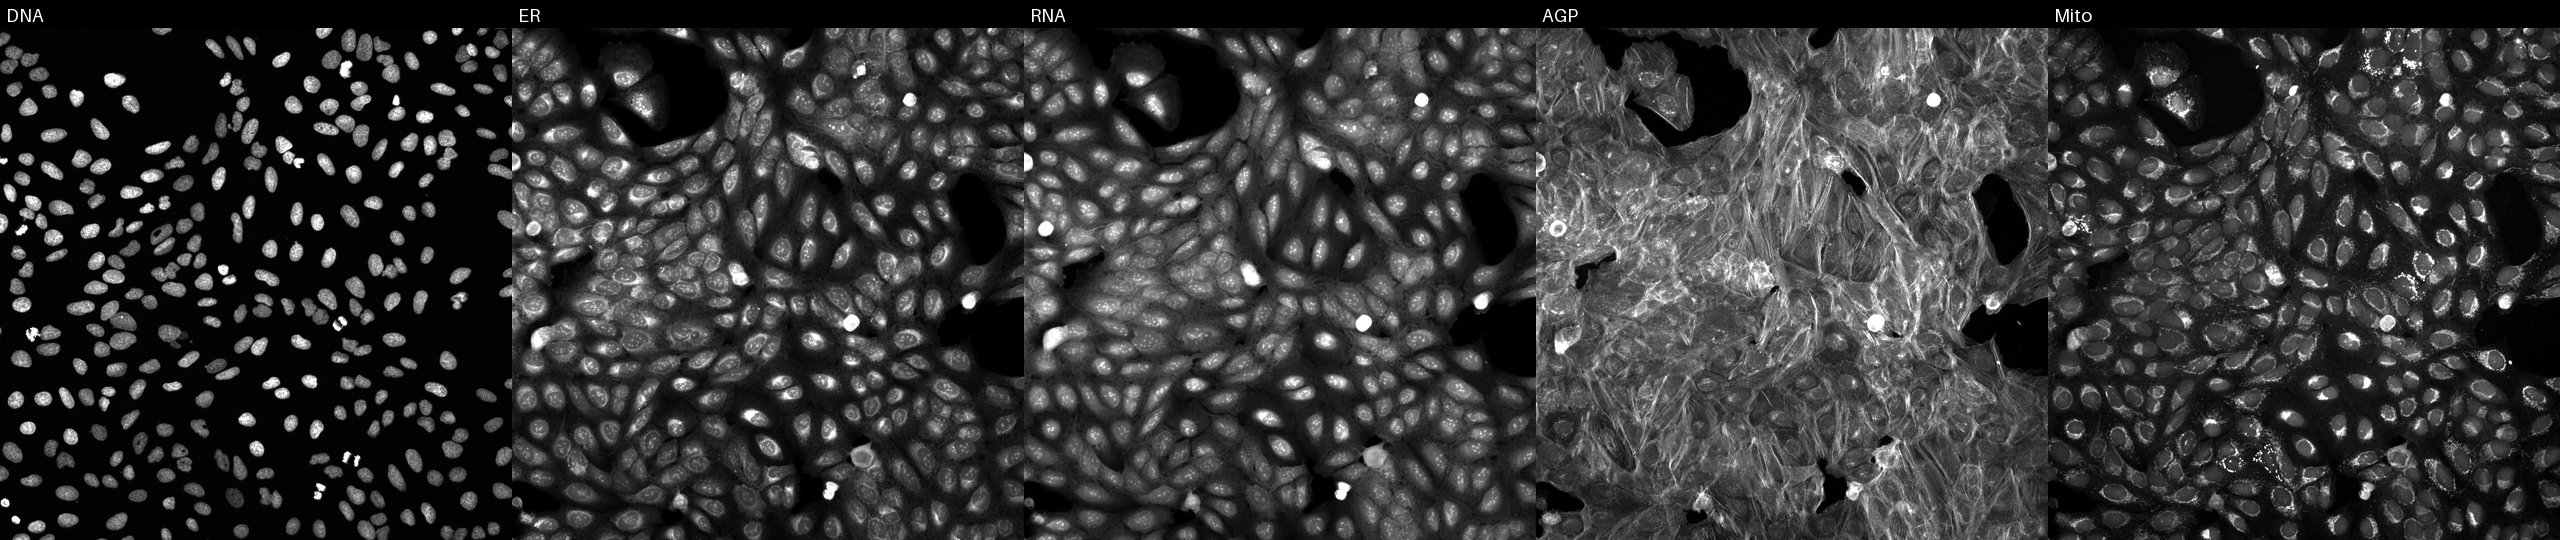
High-content fluorescence microscopy (Cell Painting). Cell line: U2OS. Perturbation: treated with a small-molecule compound (InChIKey HGVDHZBSSITLCT-UHFFFAOYSA-N) [SMILES: CN1CCc2nc(C(=O)NC3CC(C(=O)N(C)C)CCC3NC(=O)C(=O)N=c3ccc(Cl)c[nH]3)sc2C1] (JUMP id JCP2022_030094). The five panels, left to right, show DNA (nuclei); ER (endoplasmic reticulum); RNA (nucleoli and cytoplasmic RNA); AGP (actin cytoskeleton, Golgi, and plasma membrane); Mito (mitochondria). Source 6, plate 110000293093, well E07.